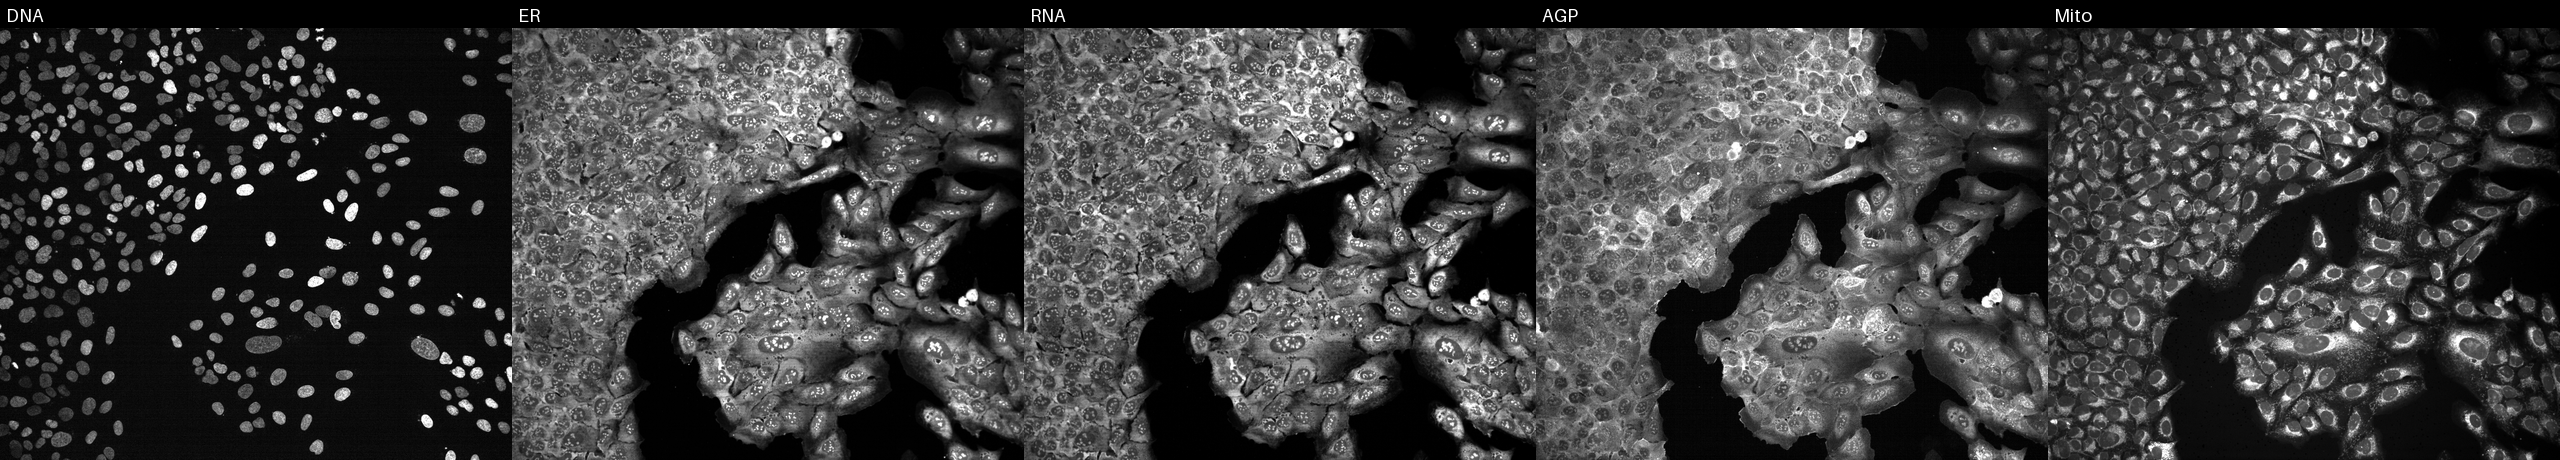
U2OS cells, Cell Painting assay, CRISPR-edited to disrupt PYGB (JUMP id JCP2022_805728). From left to right: DNA, ER, RNA, AGP, and Mito. Each panel is percentile-stretched 16-bit fluorescence. Source 13, plate CP-CC9-R4-03, well A17.